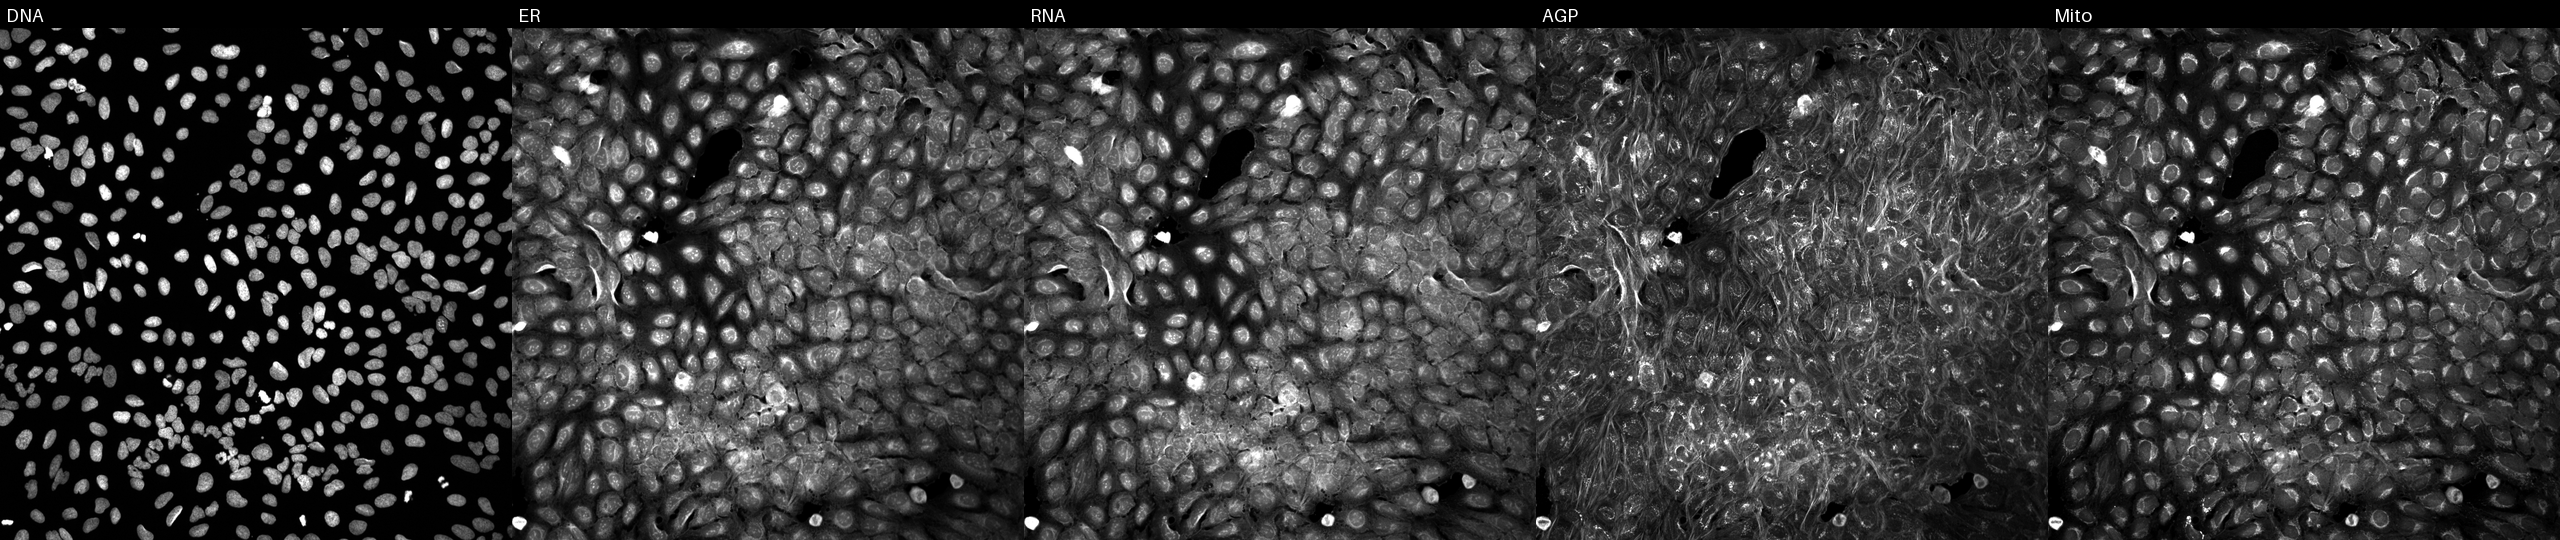
From left to right: DNA, ER, RNA, AGP, and Mito. U2OS osteosarcoma cells treated with a small-molecule compound [SMILES: CCNS(=O)(=O)c1ccc(C(=O)N2CCC(c3nccs3)CC2)cc1]. Cell Painting assay, JUMP-CP dataset. Source 5, plate APTJUM106, well K22.